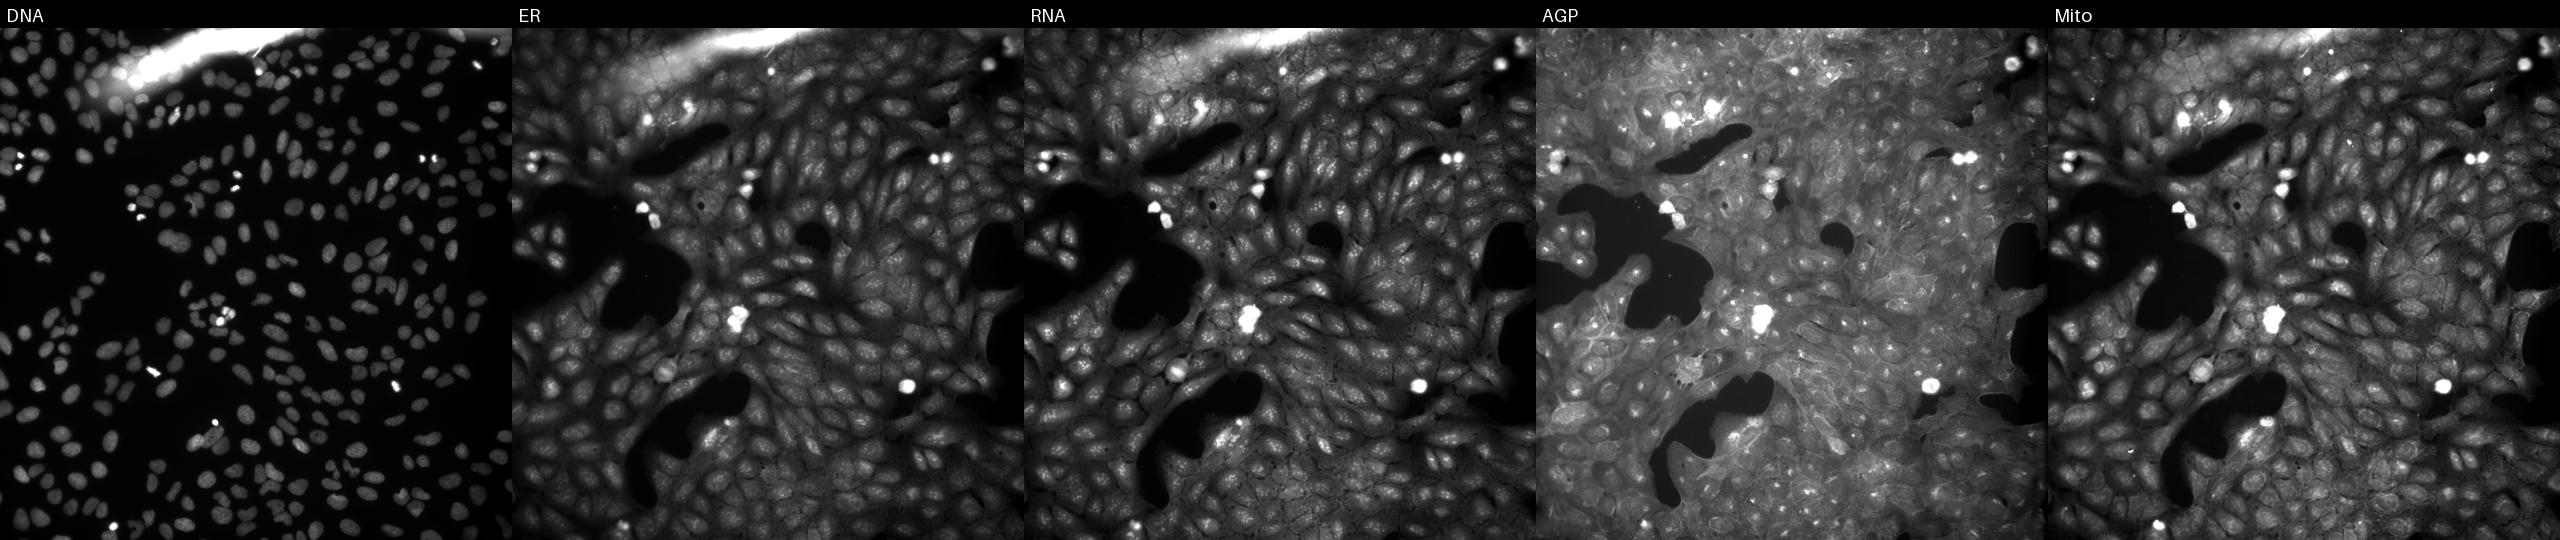
This image strip shows the five Cell Painting channels for a single field of U2OS cells exposed to a small-molecule compound (JUMP id JCP2022_057438). Channels (left→right): DNA, ER, RNA, AGP, and Mito.